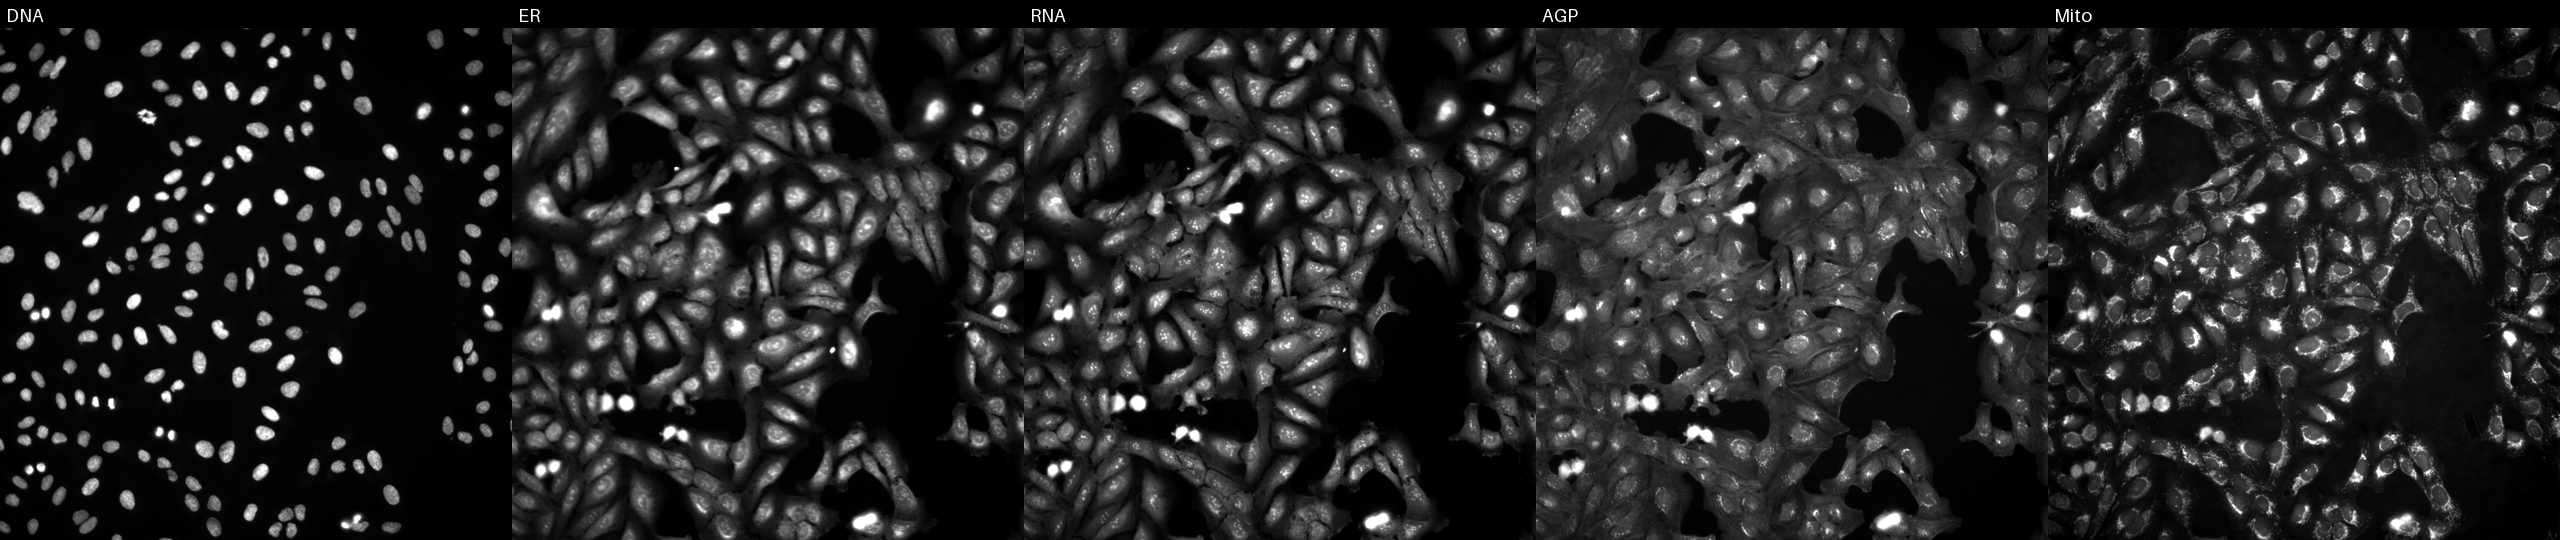
High-content fluorescence microscopy (Cell Painting). Cell line: U2OS. Perturbation: in an empty control well (no perturbation) (JUMP id JCP2022_999999). The five panels, left to right, show Hoechst 33342, concanavalin A, SYTO 14, phalloidin and WGA, MitoTracker. Source 4, plate BR00124793, well I05.